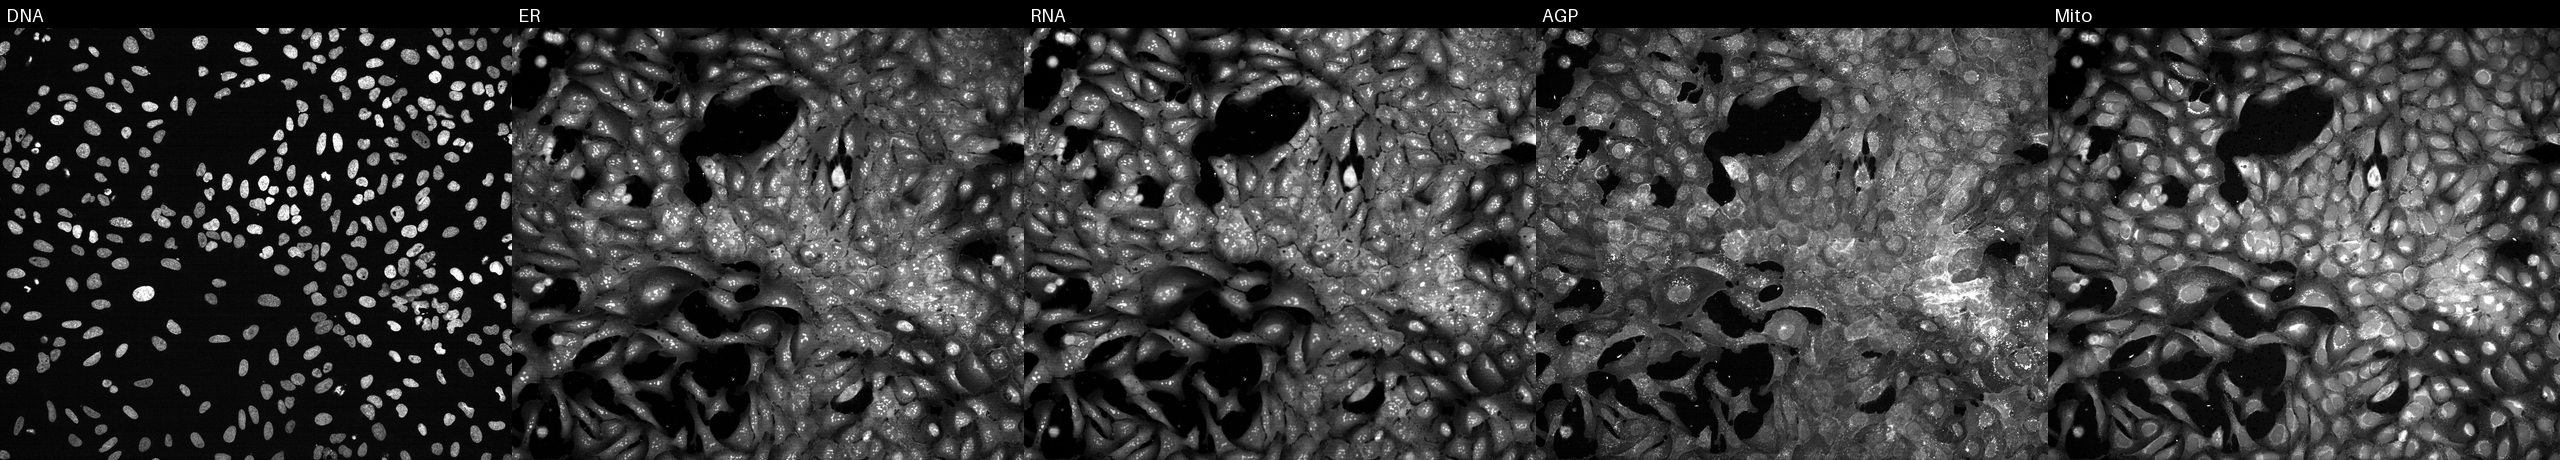
High-content fluorescence microscopy (Cell Painting). Cell line: U2OS. Perturbation: CRISPR-edited to disrupt IL13RA1 (JUMP id JCP2022_803368). Panels show, left to right, Hoechst 33342, concanavalin A, SYTO 14, phalloidin and WGA, MitoTracker.